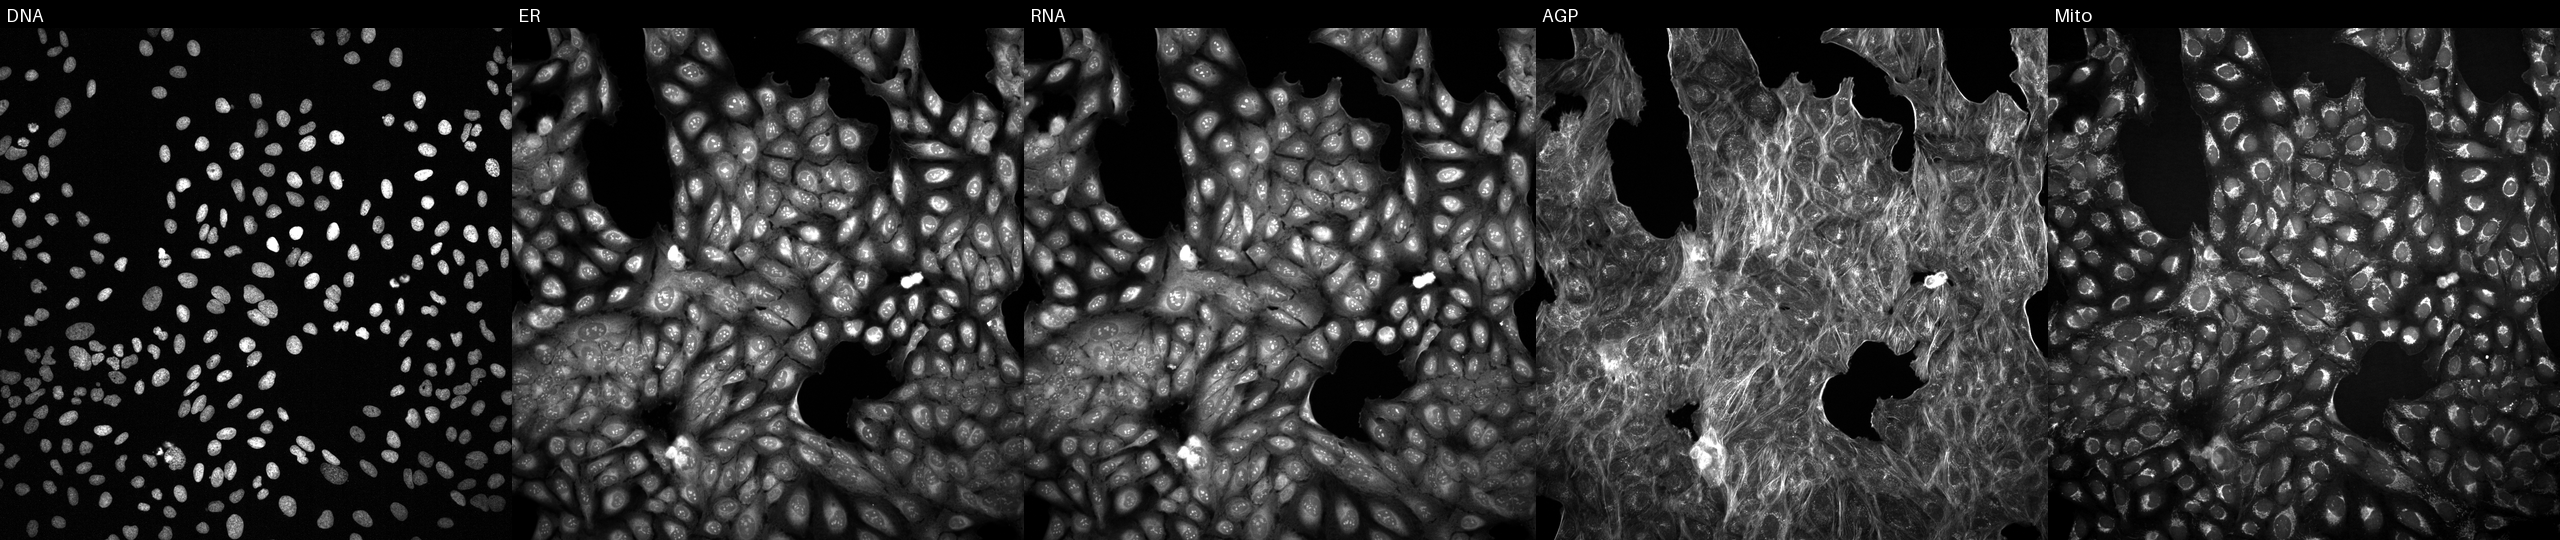
High-content fluorescence microscopy (Cell Painting). Cell line: U2OS. Perturbation: with an unidentified perturbation (not annotated in JUMP metadata). Channels (left→right): DNA, ER, RNA, AGP, and Mito.